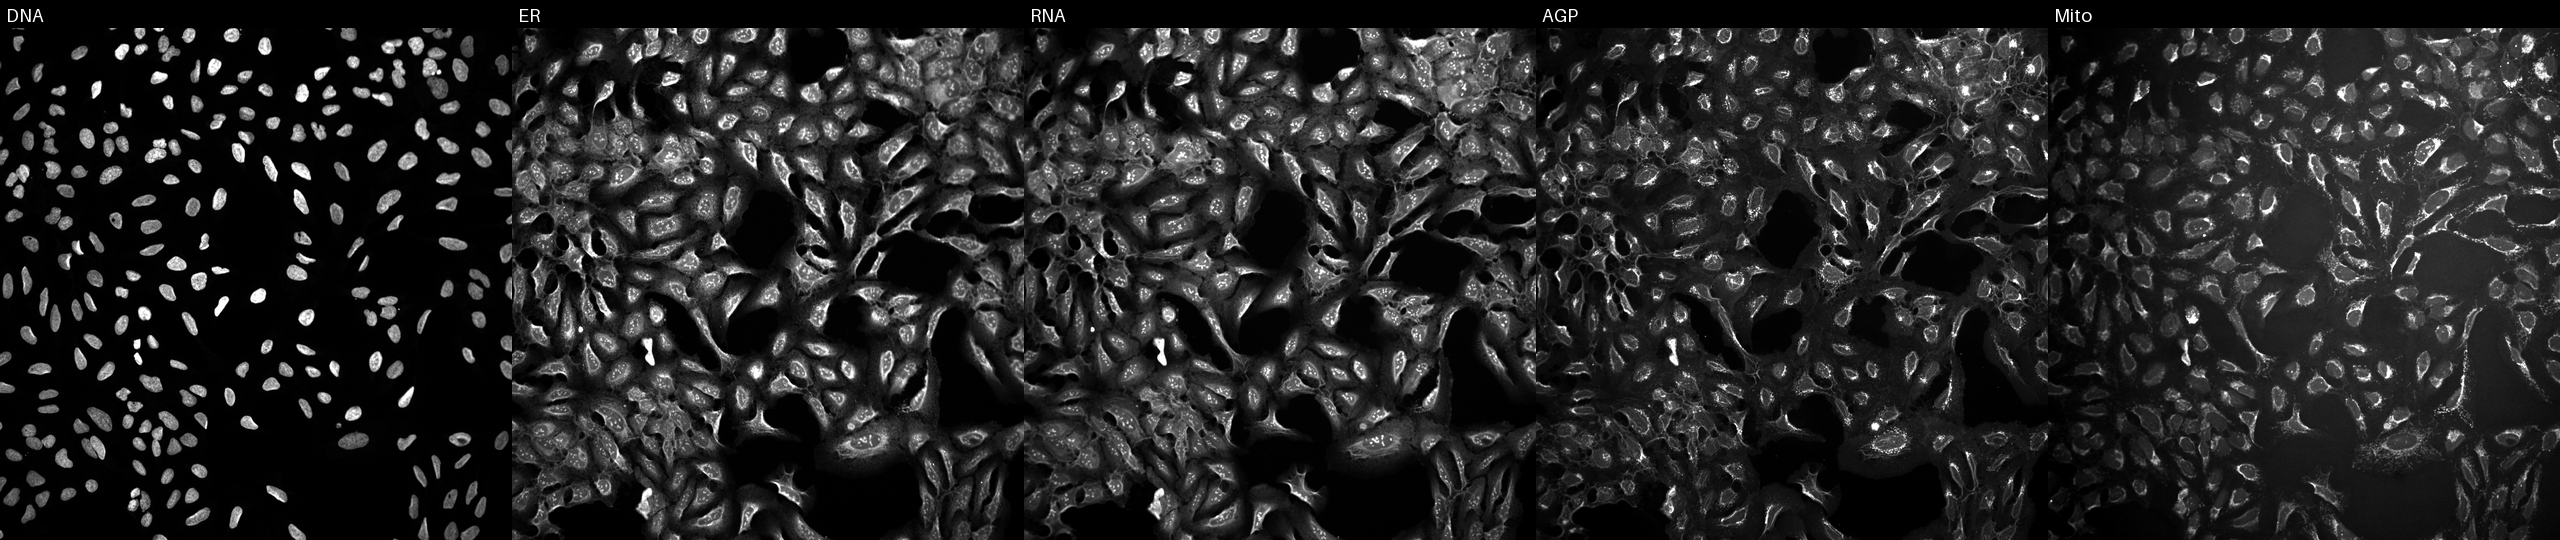
This image strip shows the five Cell Painting channels for a single field of U2OS cells exposed to a small-molecule compound (InChIKey VCKUSRYTPJJLNI-UHFFFAOYSA-N). From left to right: DNA, ER, RNA, AGP, and Mito.